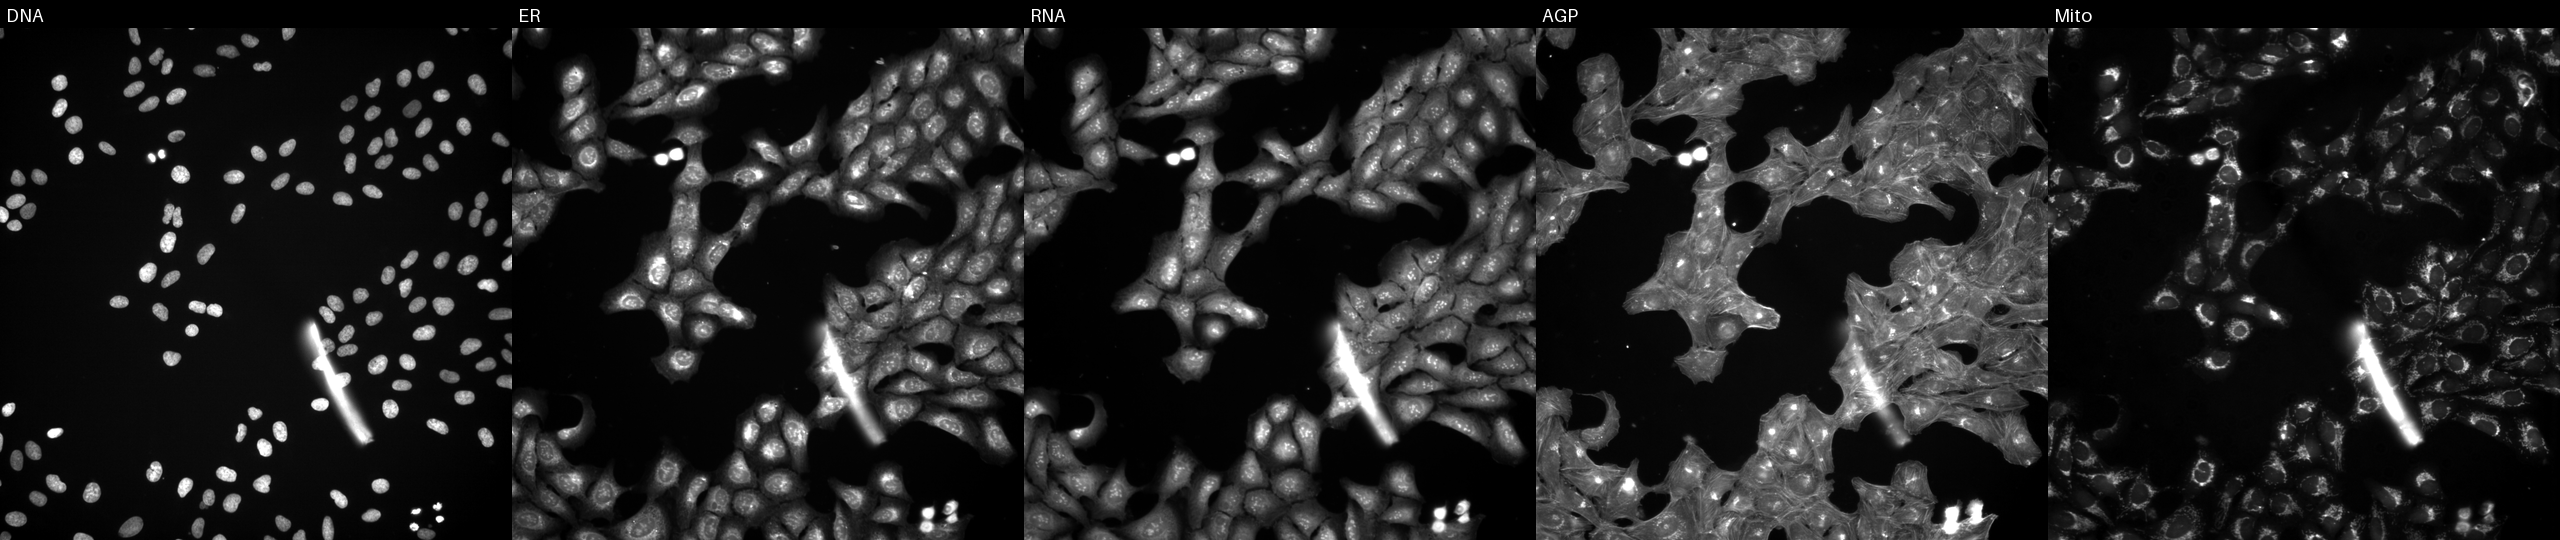
This image strip shows the five Cell Painting channels for a single field of U2OS cells perturbed with a small-molecule compound (InChIKey VGZSUPCWNCWDAN-UHFFFAOYSA-N) [SMILES: CC(=O)c1ccc(S(=O)(=O)NC(=O)NC2CCCCC2)cc1] (JUMP id JCP2022_093901). From left to right: DNA, ER, RNA, AGP, and Mito. Source 3, plate JCPQC053, well M08.